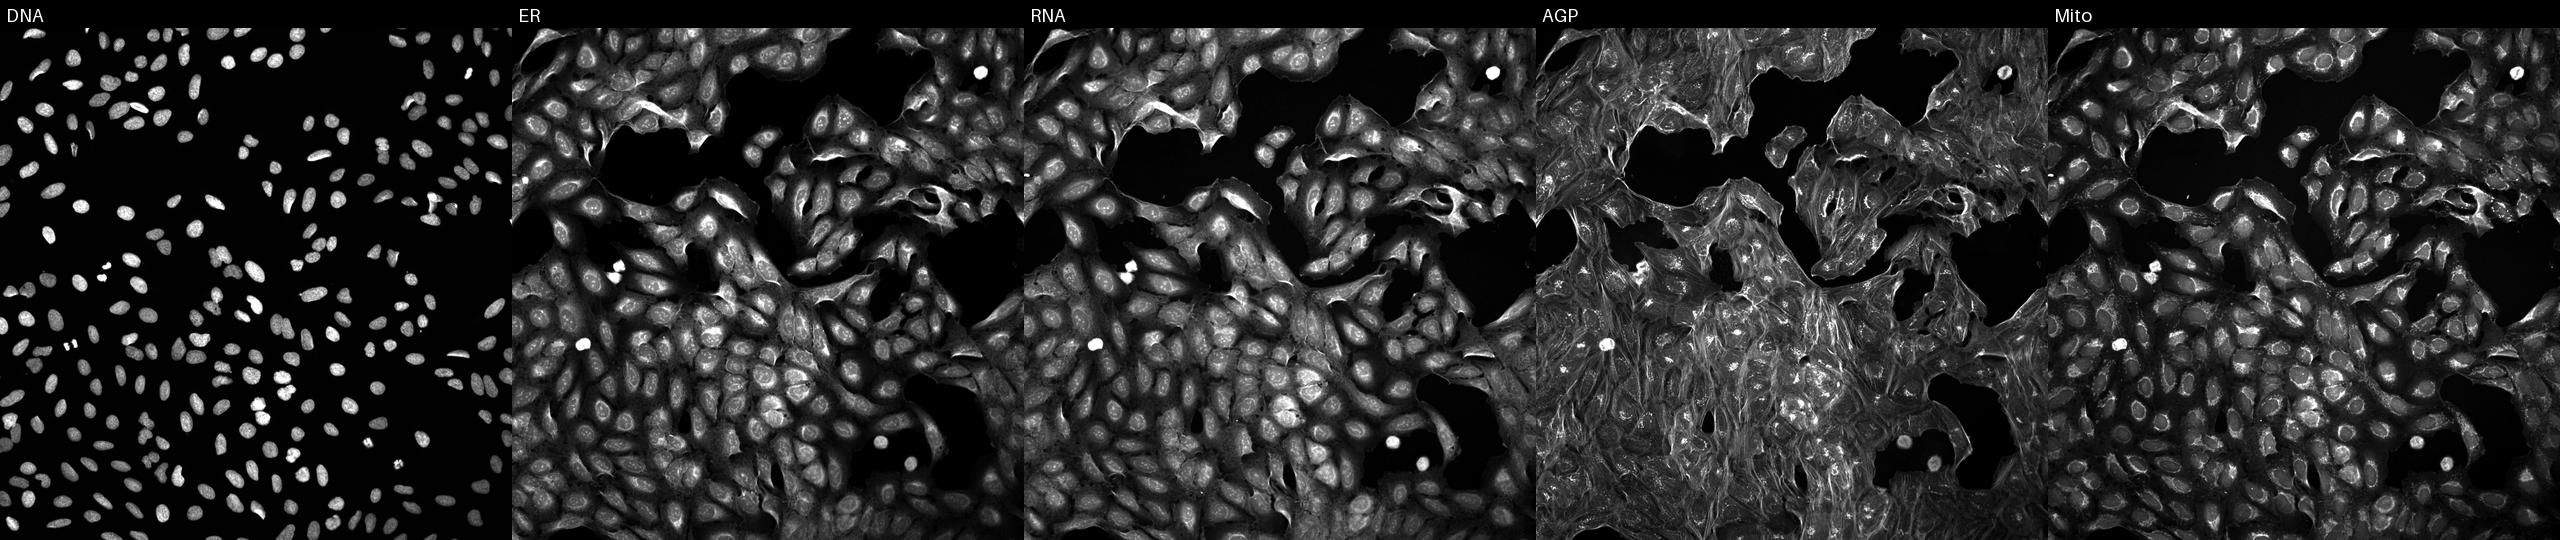
Five-channel Cell Painting image of U2OS cells perturbed with a small-molecule compound (JUMP id JCP2022_052259). From left to right: DNA (nuclei); ER (endoplasmic reticulum); RNA (nucleoli and cytoplasmic RNA); AGP (actin cytoskeleton, Golgi, and plasma membrane); Mito (mitochondria).